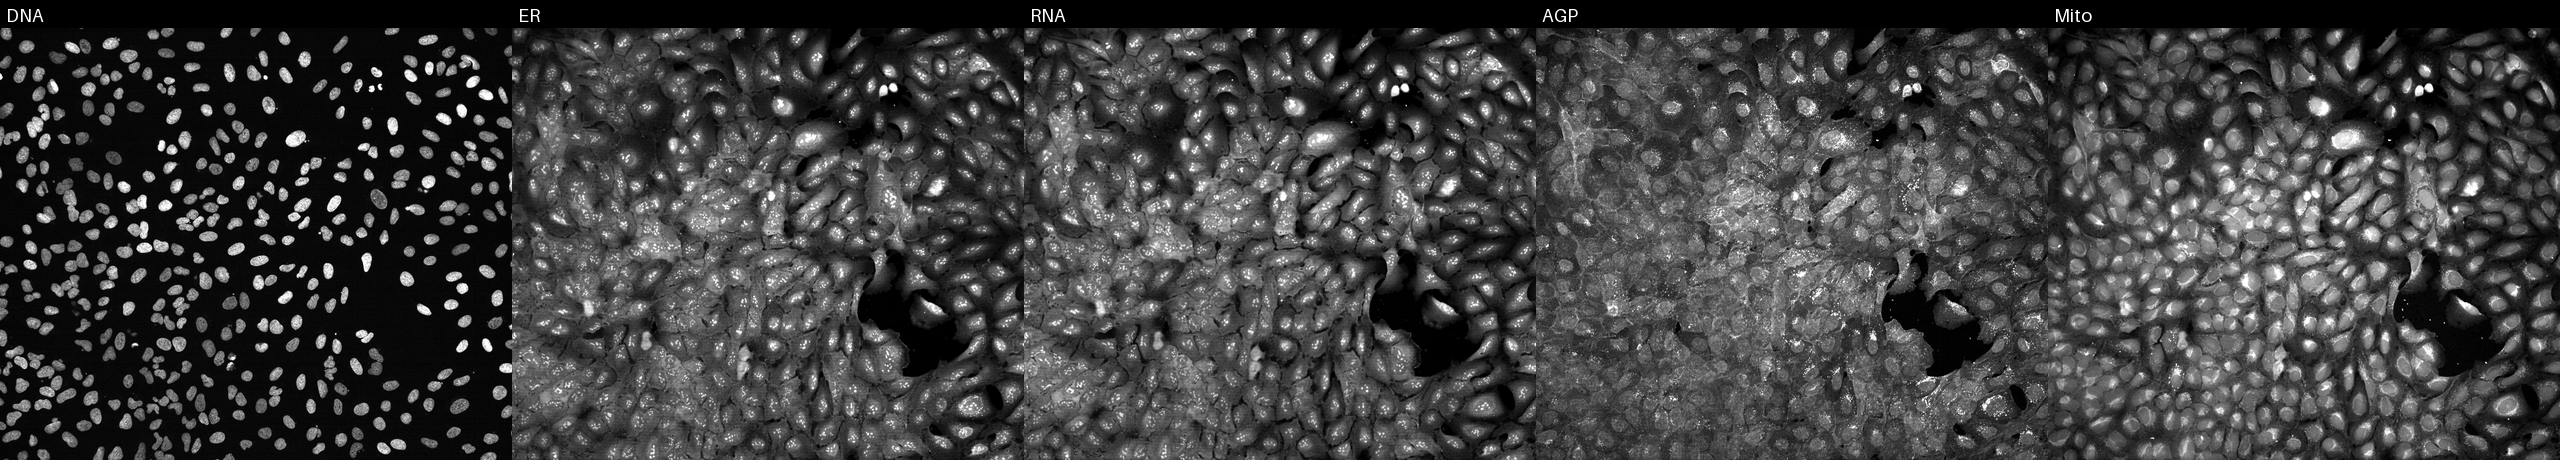
U2OS cells, Cell Painting assay, with ACOT1 knocked out by CRISPR (JUMP id JCP2022_800115). Panels show, left to right, Hoechst 33342, concanavalin A, SYTO 14, phalloidin and WGA, MitoTracker. Each panel is percentile-stretched 16-bit fluorescence. Source 13, plate CP-CC9-R1-01, well G05.